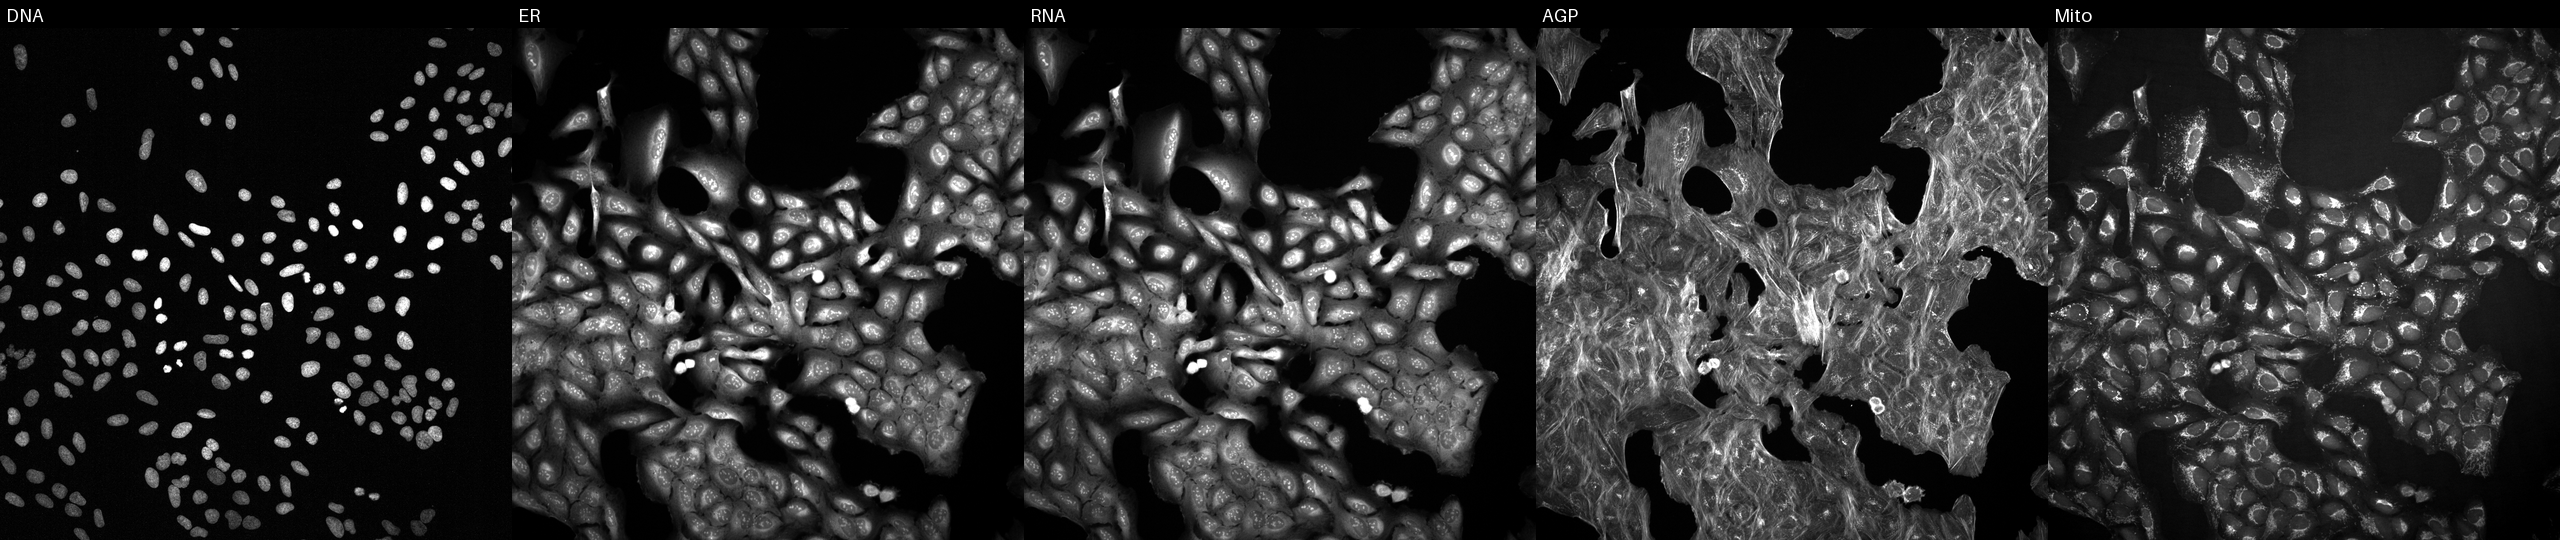
The five panels, left to right, show Hoechst 33342, concanavalin A, SYTO 14, phalloidin and WGA, MitoTracker. U2OS osteosarcoma cells perturbed with a small-molecule compound [SMILES: Cn1cc(N)c(C(N)=O)n1]. Cell Painting assay, JUMP-CP dataset. Source 2, plate 1053601756, well G18.